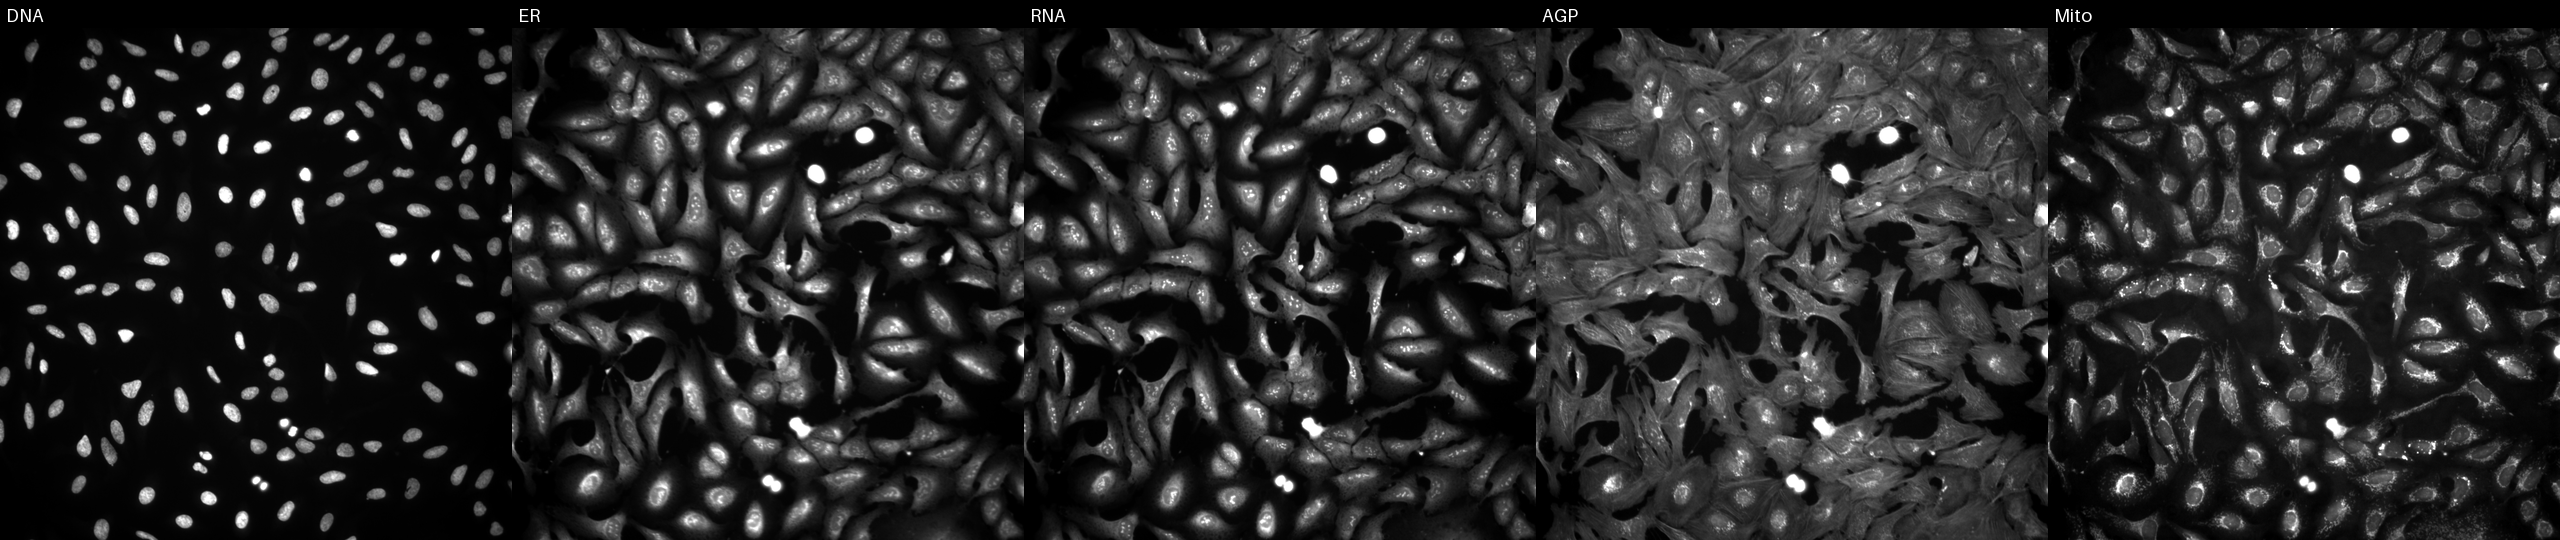
Five-channel Cell Painting image of U2OS cells with NAA38 overexpressed (ORF). Panels show, left to right, Hoechst 33342, concanavalin A, SYTO 14, phalloidin and WGA, MitoTracker.